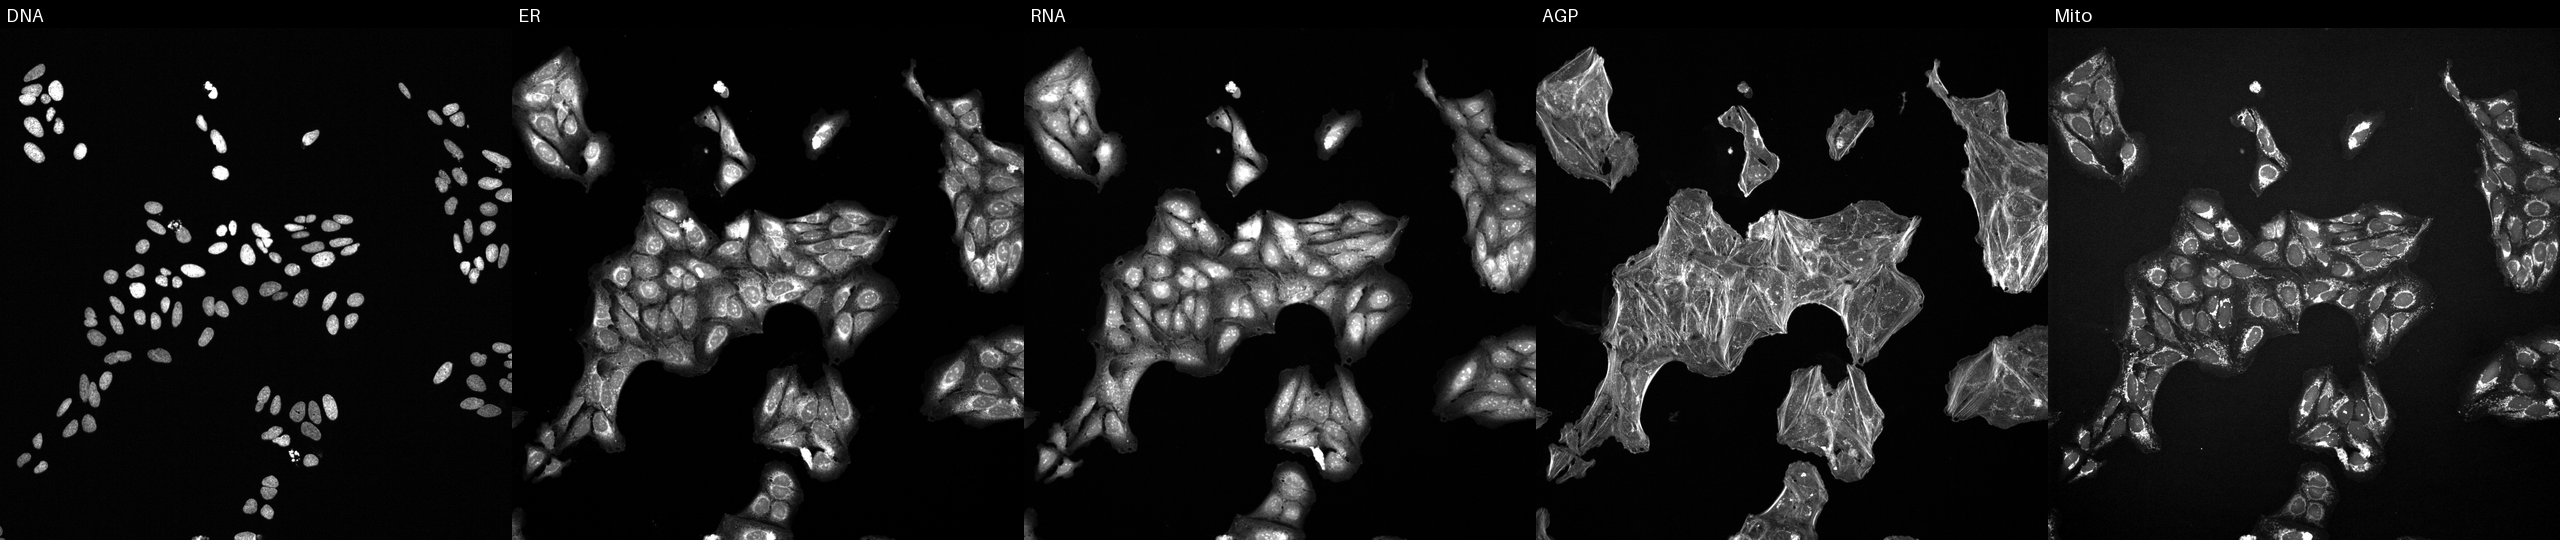
Five-channel Cell Painting image of U2OS cells perturbed with a small-molecule compound (InChIKey ZWVZORIKUNOTCS-UHFFFAOYSA-N) [SMILES: Cc1cc(N2CCOCC2)cc2[nH]c(-c3c(NCC(O)c4cccc(Cl)c4)cc[nH]c3=O)nc12] (JUMP id JCP2022_116188). The five panels, left to right, show DNA (nuclei); ER (endoplasmic reticulum); RNA (nucleoli and cytoplasmic RNA); AGP (actin cytoskeleton, Golgi, and plasma membrane); Mito (mitochondria).